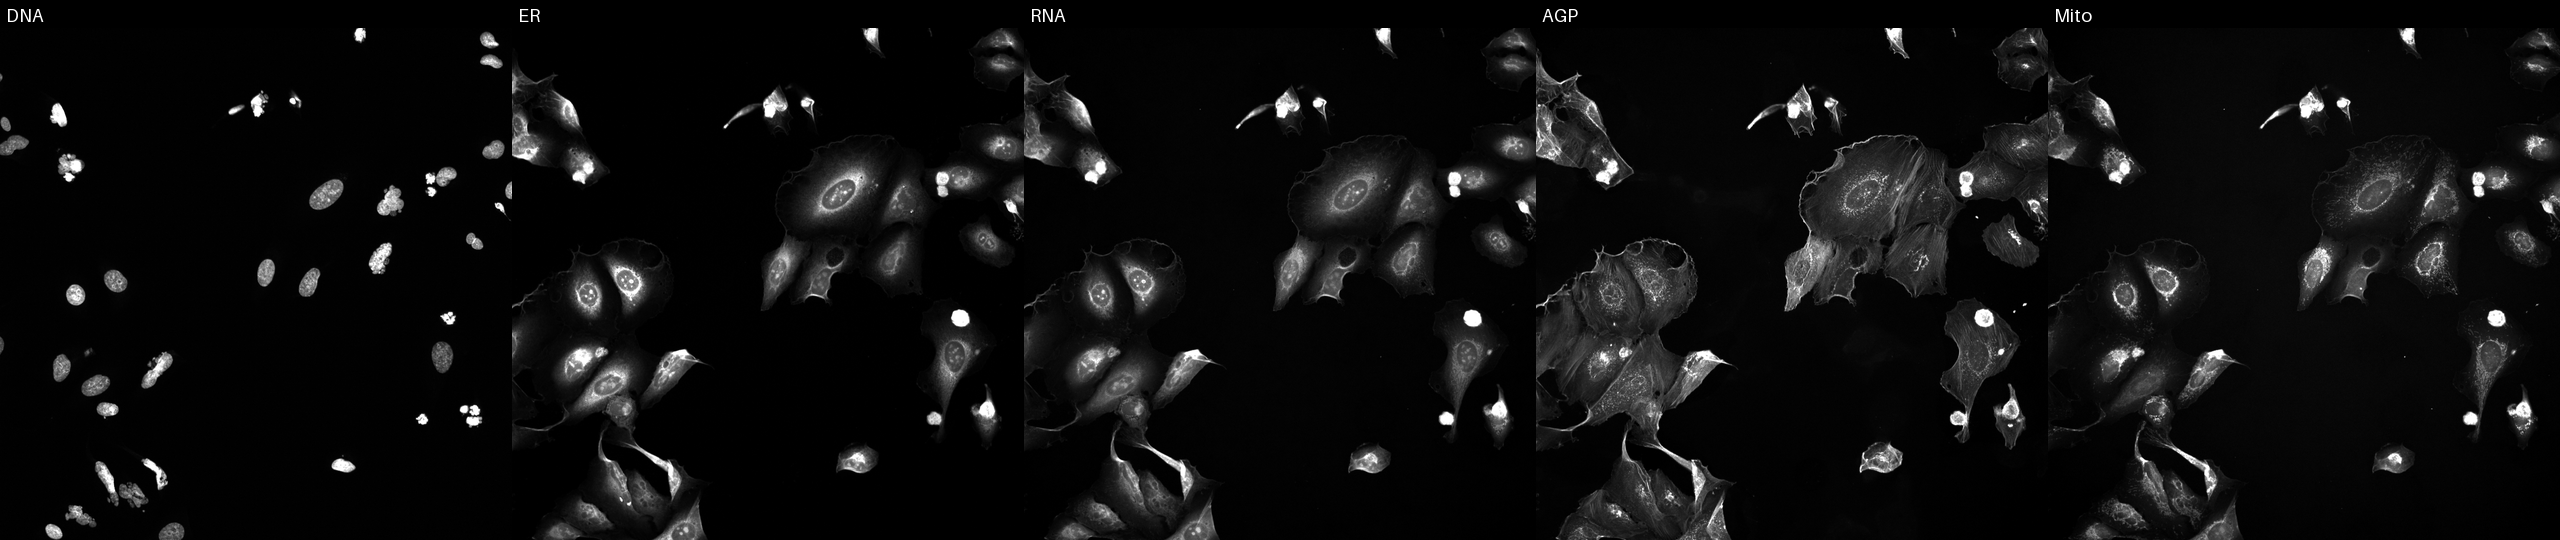
JUMP Cell Painting — TARGET2 plate. U2OS cells perturbed with a small-molecule compound (InChIKey XQVVPGYIWAGRNI-UHFFFAOYSA-N) [SMILES: CCC1C(=O)N(C)c2c[nH]c(=Nc3ccc(C(=O)NC4CCN(C)CC4)cc3OC)nc2N1C1CCCC1] (JUMP id JCP2022_105442). From left to right: DNA, ER, RNA, AGP, and Mito. Source 5, plate ACPJUM012, well D07.